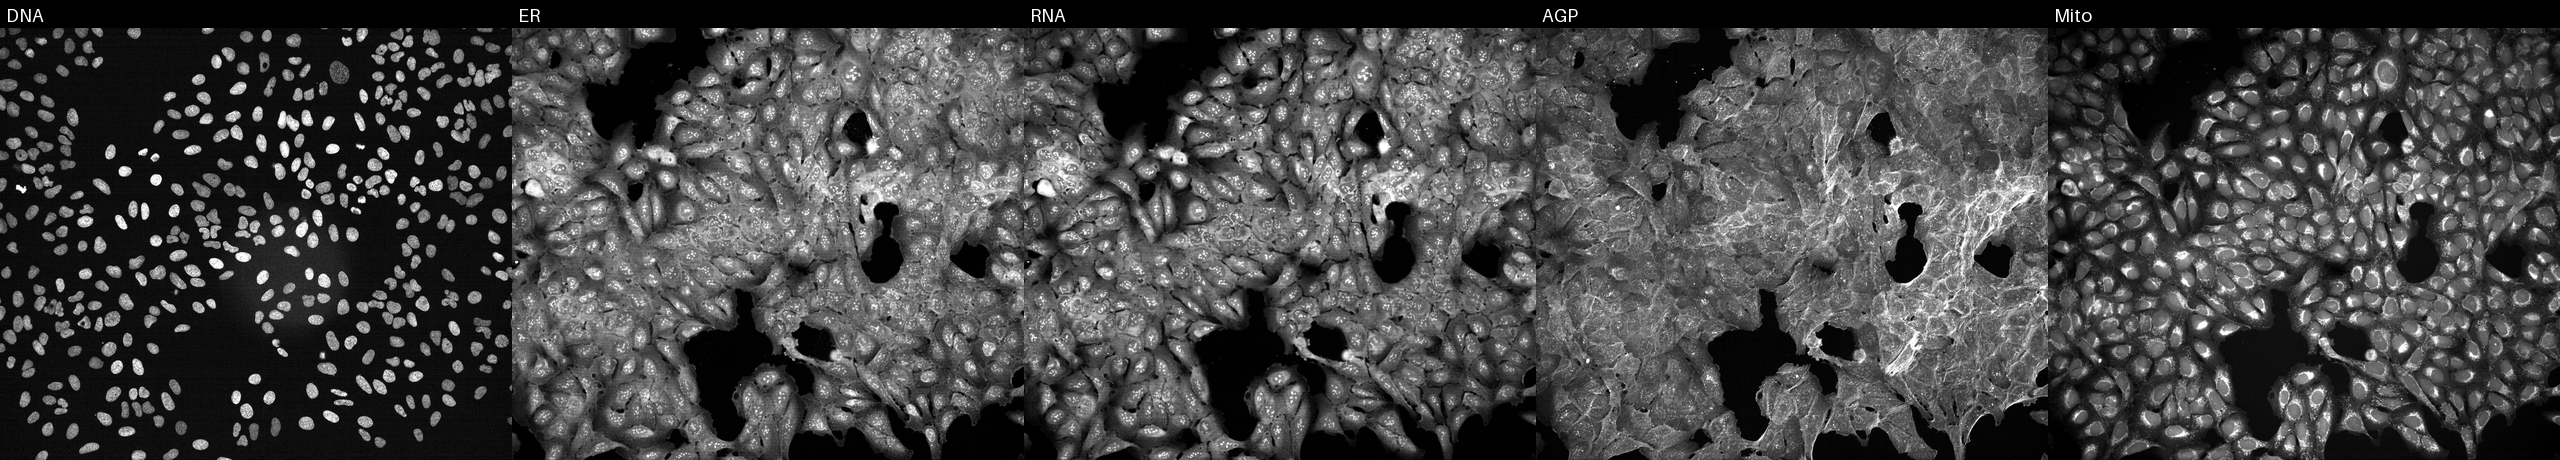
Channels (left→right): DNA, ER, RNA, AGP, and Mito. U2OS osteosarcoma cells exposed to DMSO alone as a negative control (JUMP id JCP2022_033924). Cell Painting assay, JUMP-CP dataset.